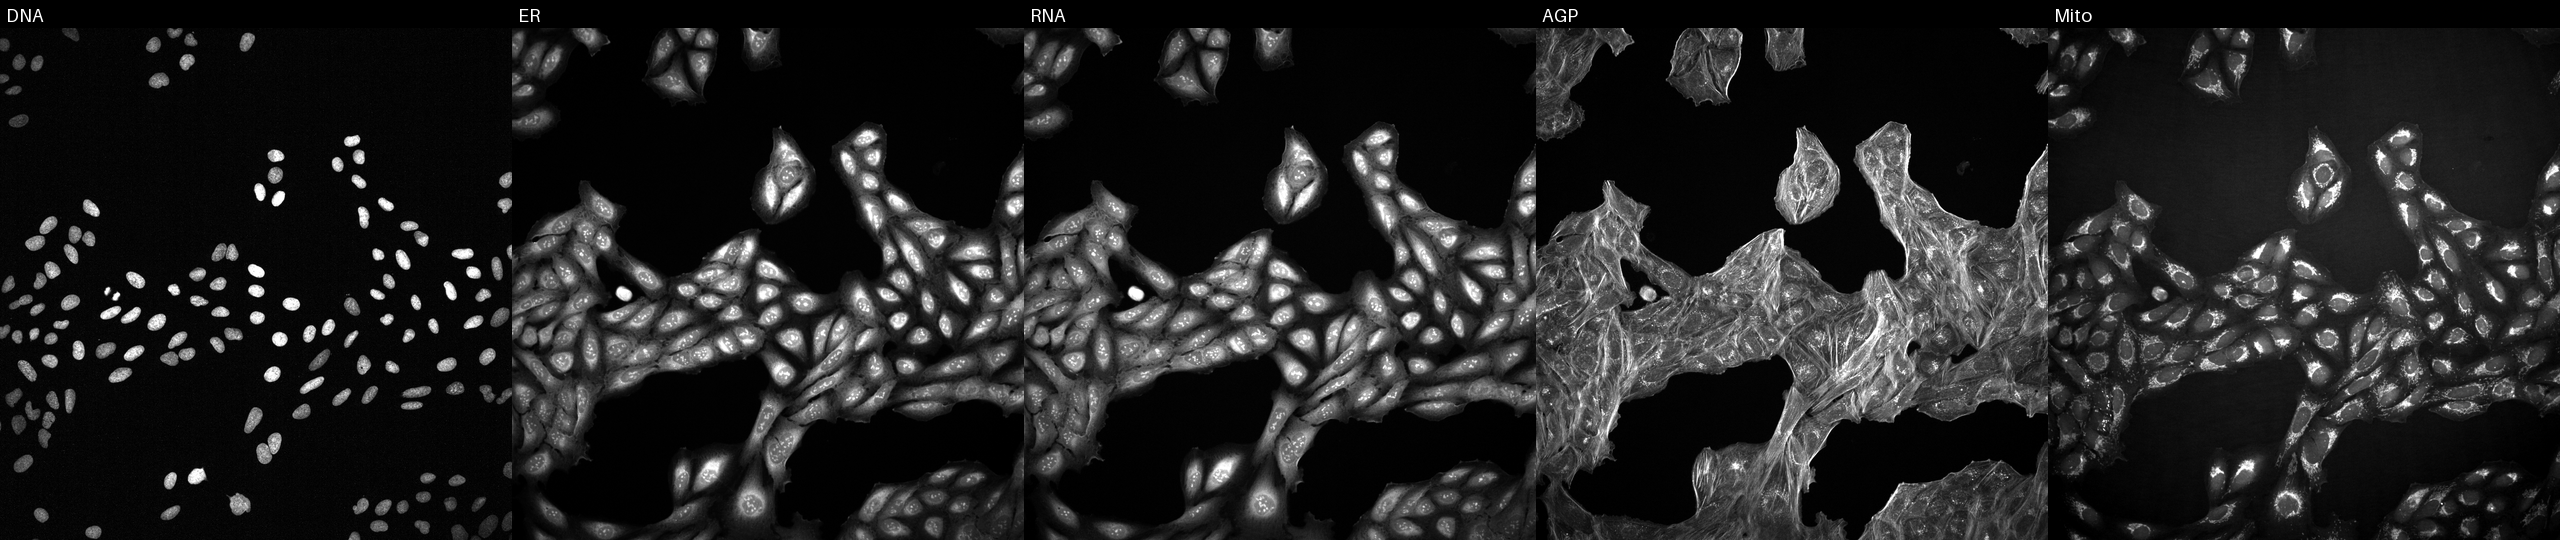
JUMP Cell Painting — TARGET2 plate. U2OS cells treated with DMSO vehicle only (negative control) (JUMP id JCP2022_033924). The five panels, left to right, show DNA (nuclei); ER (endoplasmic reticulum); RNA (nucleoli and cytoplasmic RNA); AGP (actin cytoskeleton, Golgi, and plasma membrane); Mito (mitochondria).